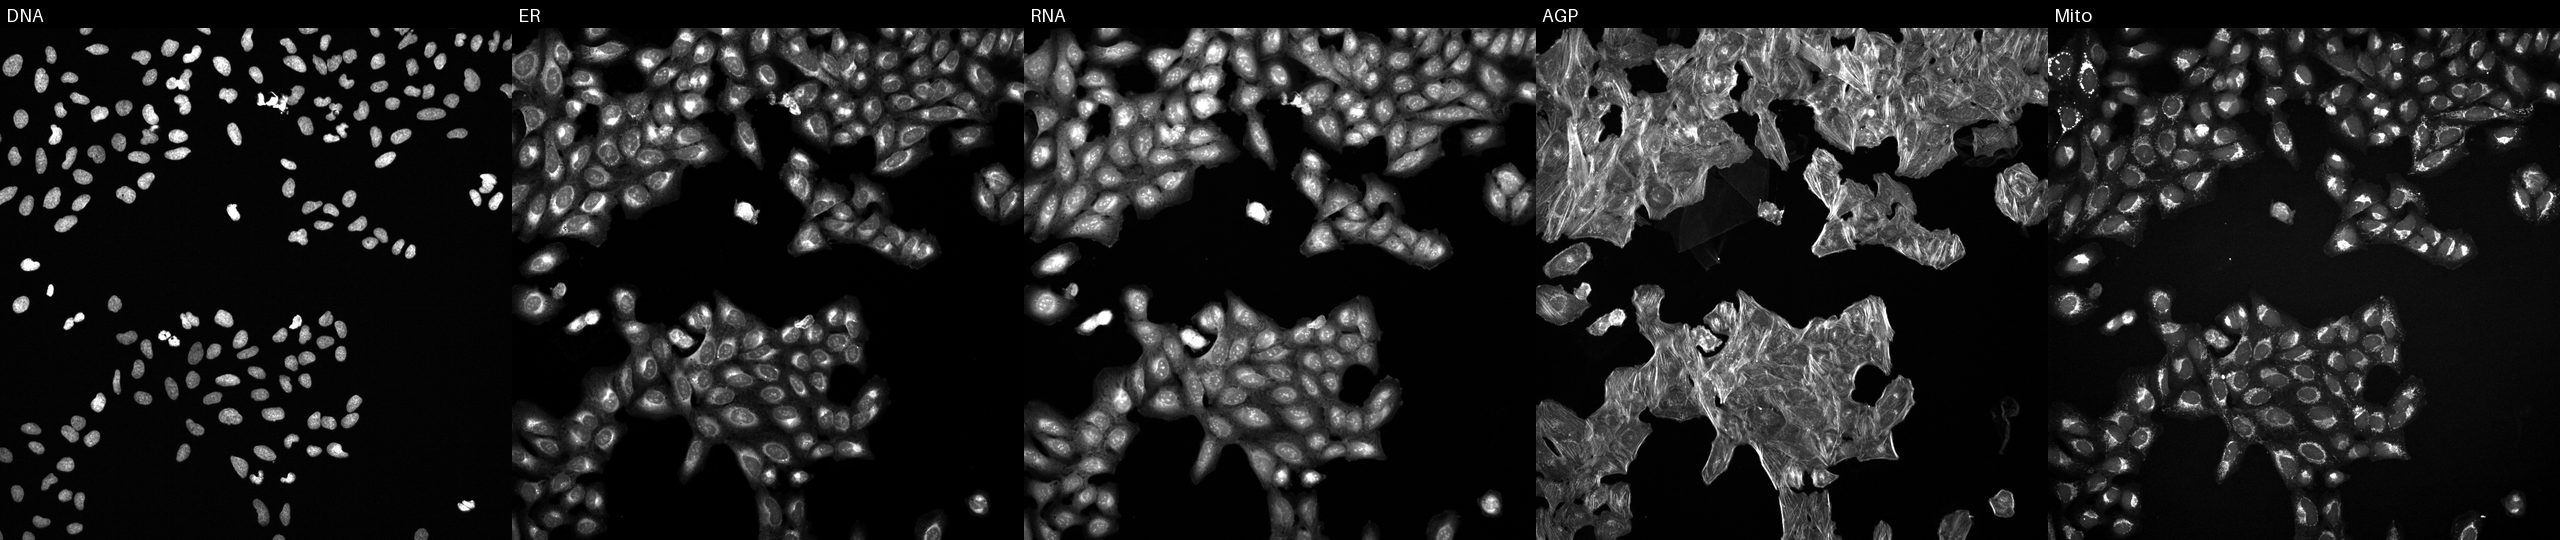
From left to right: DNA, ER, RNA, AGP, and Mito. U2OS osteosarcoma cells exposed to the positive-control compound NVS-PAK1-1. Cell Painting assay, JUMP-CP dataset.